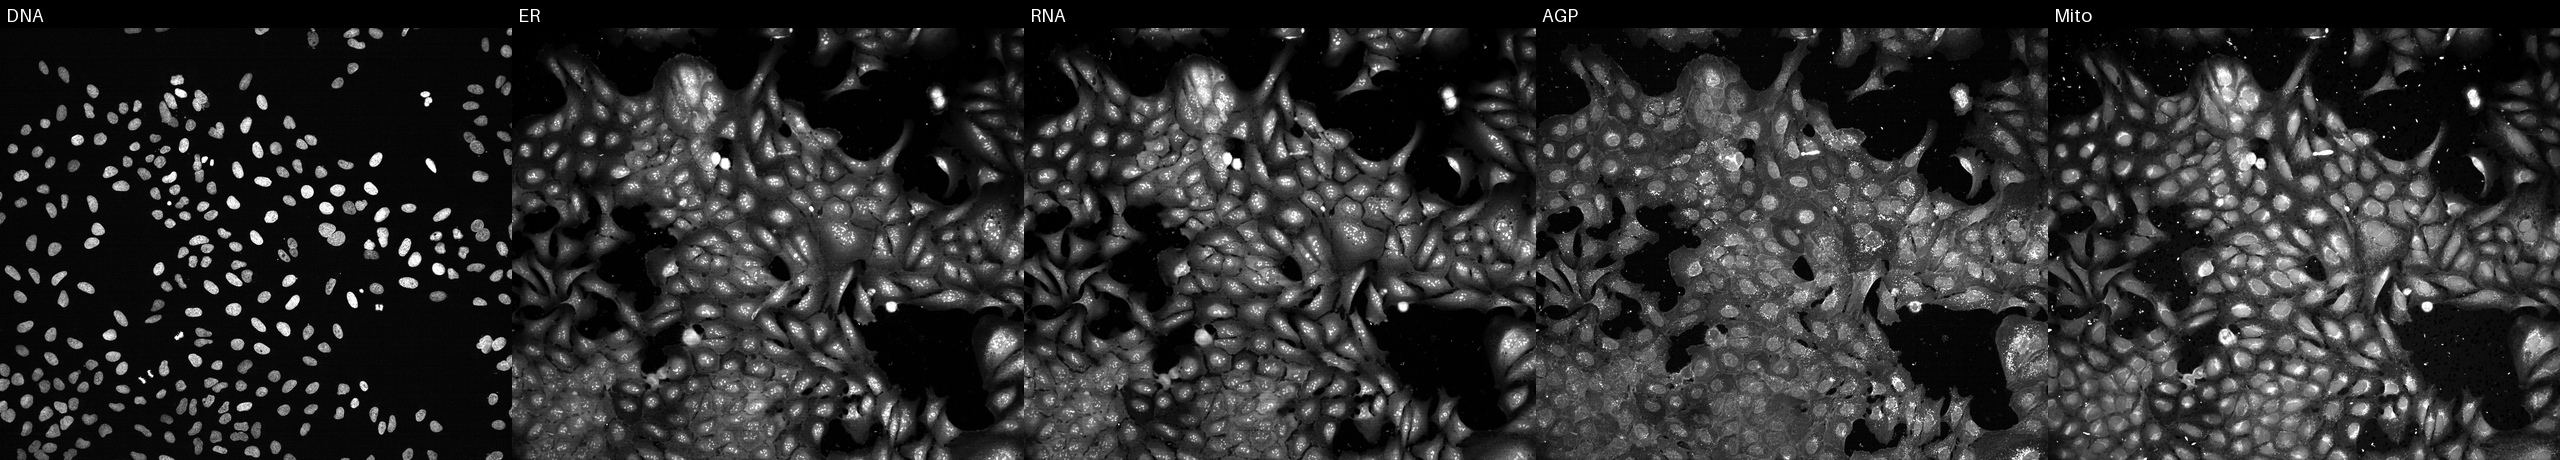
Five-channel Cell Painting image of U2OS cells with no CRISPR guide (negative control) (JUMP id JCP2022_800001). From left to right: DNA, ER, RNA, AGP, and Mito.